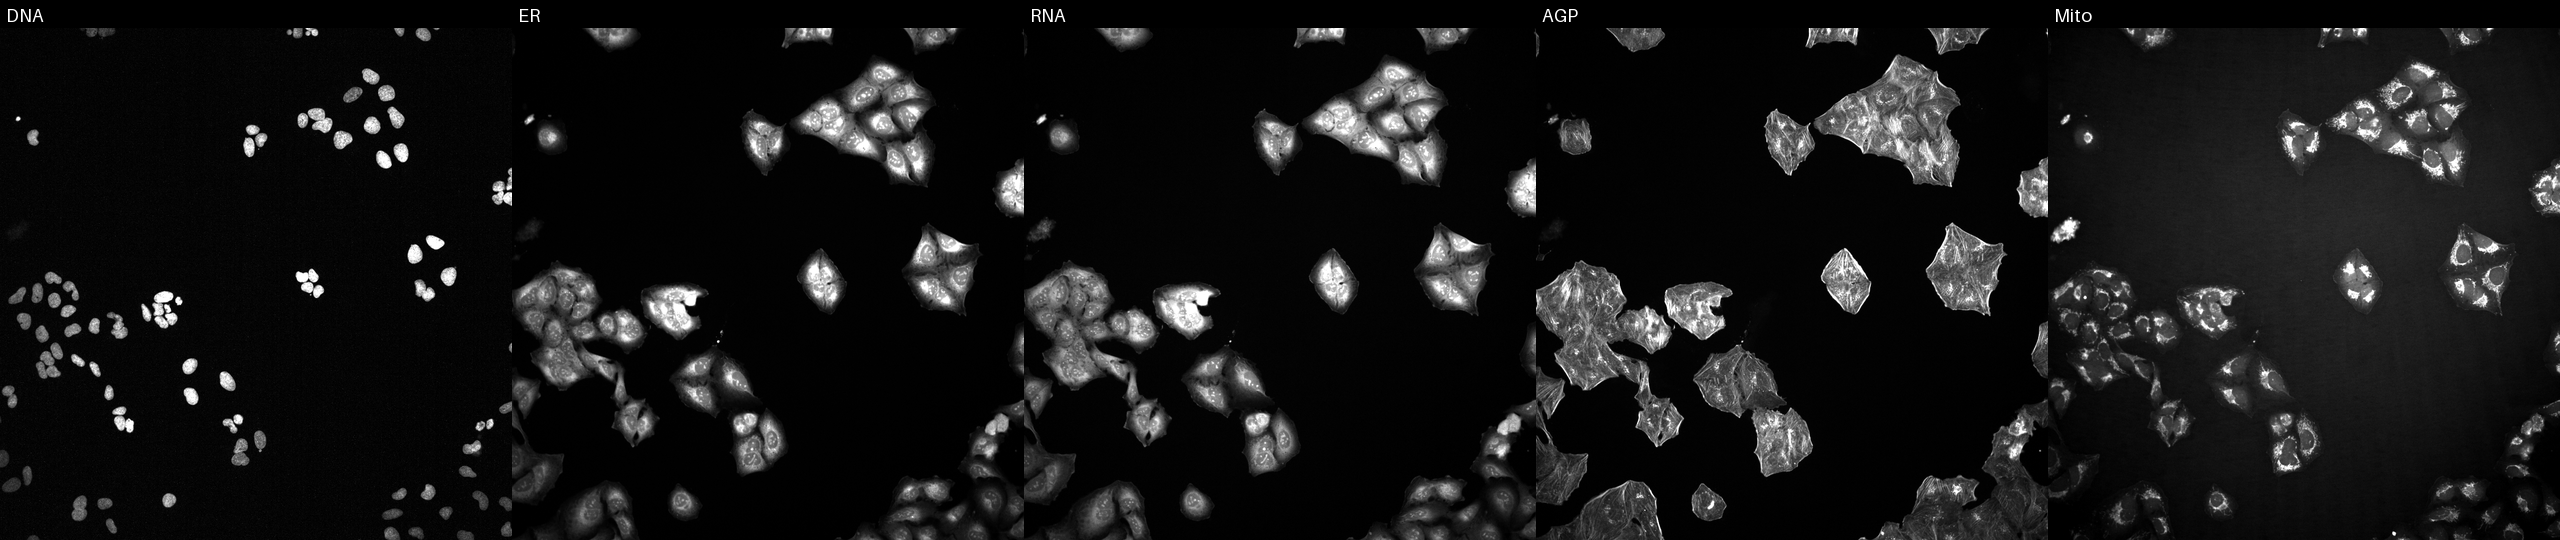
U2OS cells, Cell Painting assay, exposed to the positive-control compound NVS-PAK1-1. Panels show, left to right, DNA (nuclei); ER (endoplasmic reticulum); RNA (nucleoli and cytoplasmic RNA); AGP (actin cytoskeleton, Golgi, and plasma membrane); Mito (mitochondria). Each panel is percentile-stretched 16-bit fluorescence. Source 2, plate 1053601763, well B24.